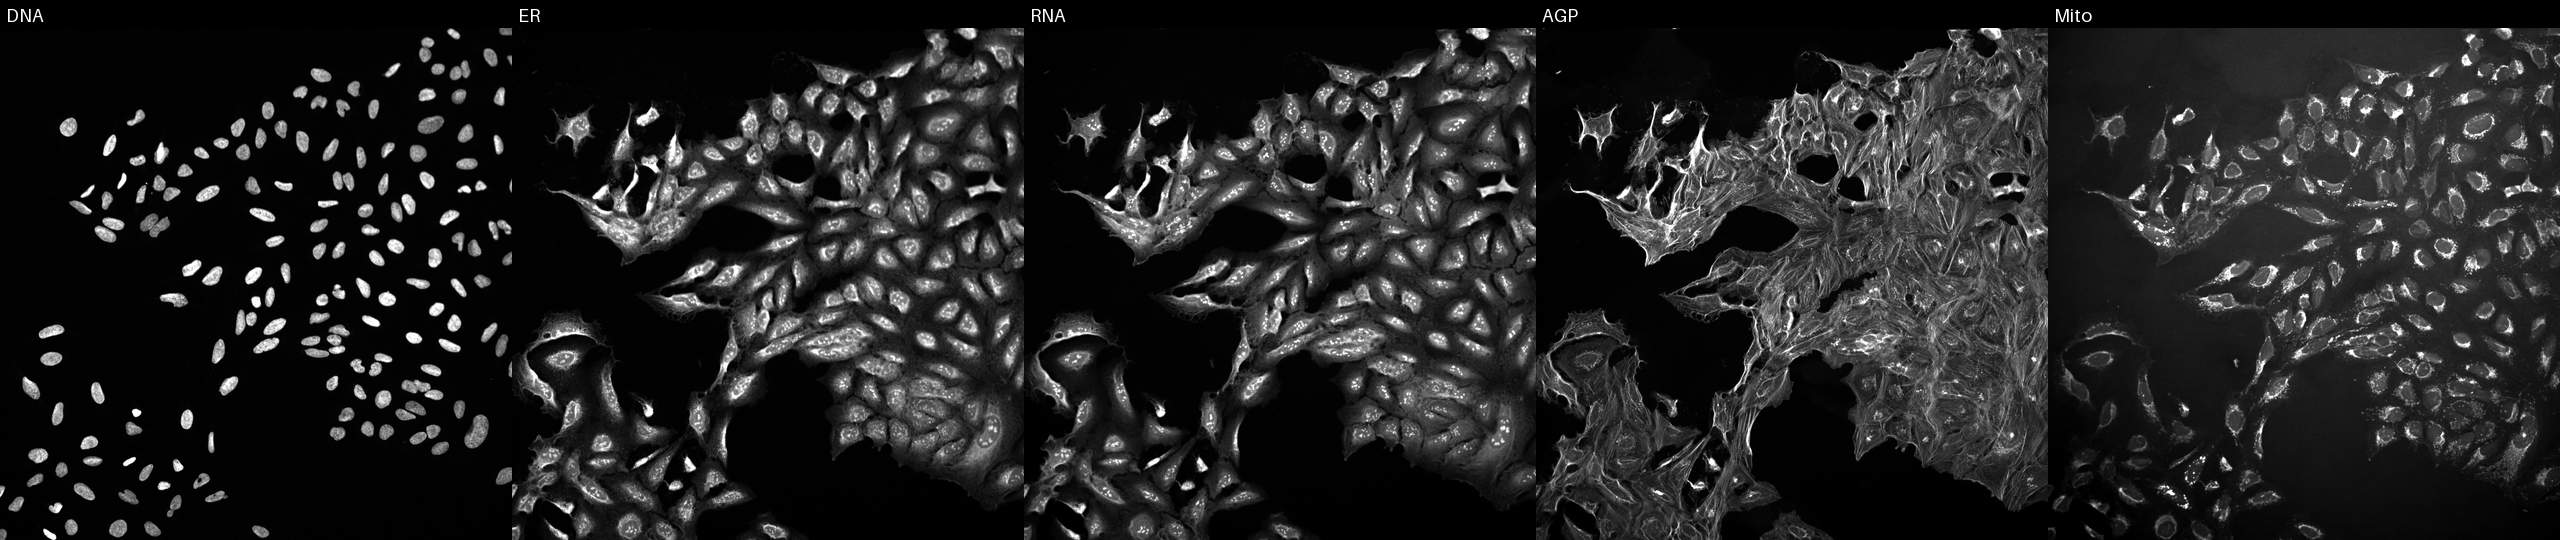
JUMP Cell Painting — TARGET2 plate. U2OS cells treated with DMSO vehicle only (negative control). Panels show, left to right, Hoechst 33342, concanavalin A, SYTO 14, phalloidin and WGA, MitoTracker.